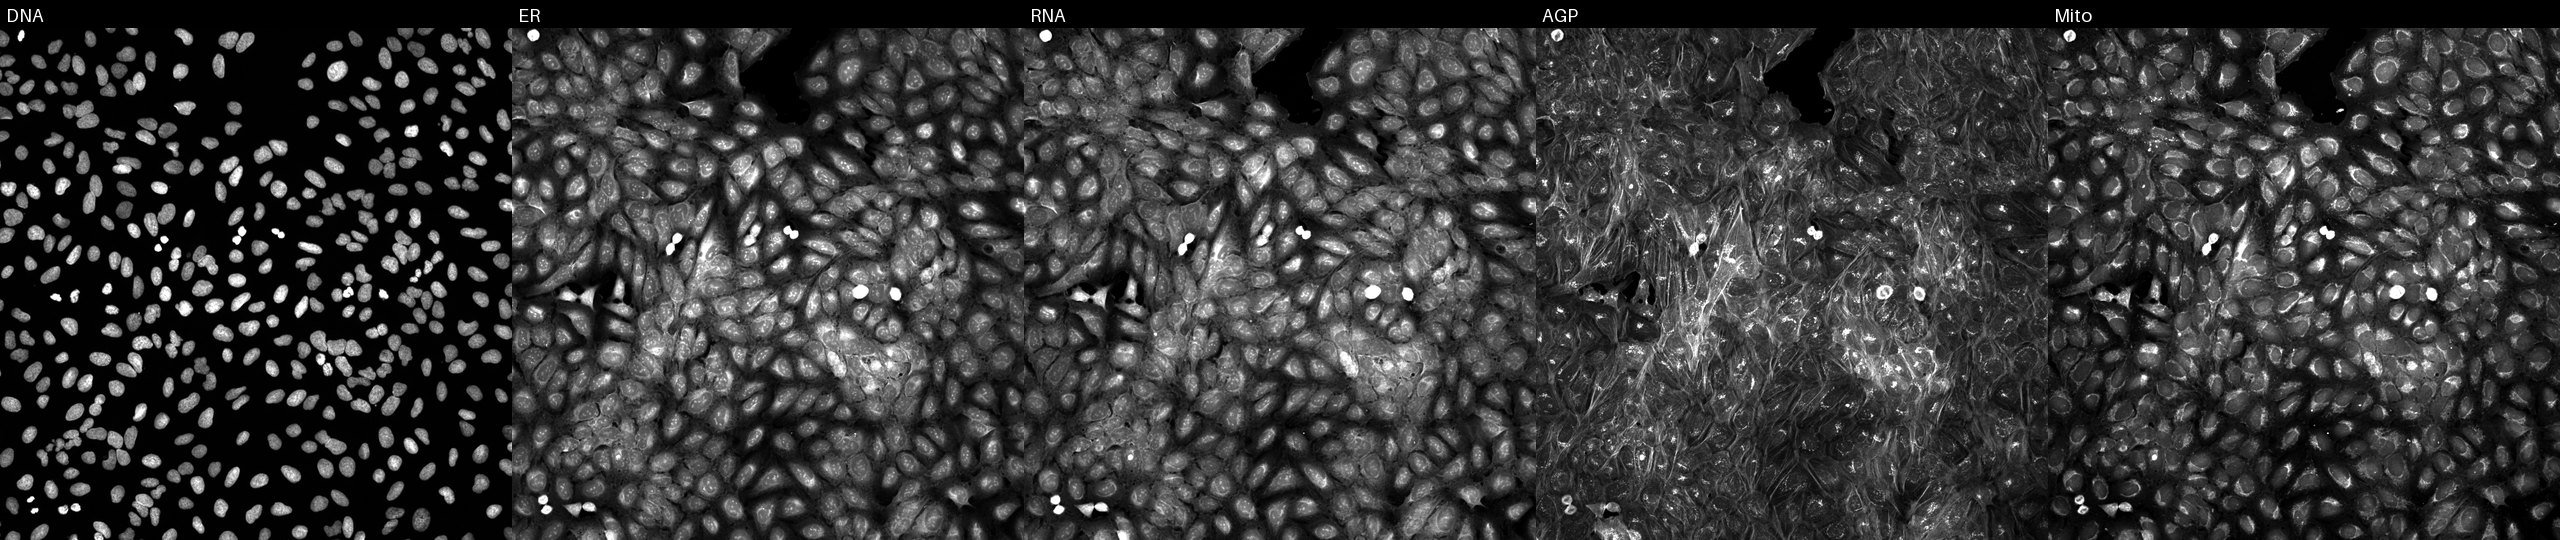
U2OS cells, Cell Painting assay, treated with a small-molecule compound (InChIKey GKKXFAURACPONY-UHFFFAOYSA-N) (JUMP id JCP2022_026059). Channels (left→right): Hoechst 33342, concanavalin A, SYTO 14, phalloidin and WGA, MitoTracker. Each panel is percentile-stretched 16-bit fluorescence. Source 5, plate APTJUM105, well D10.